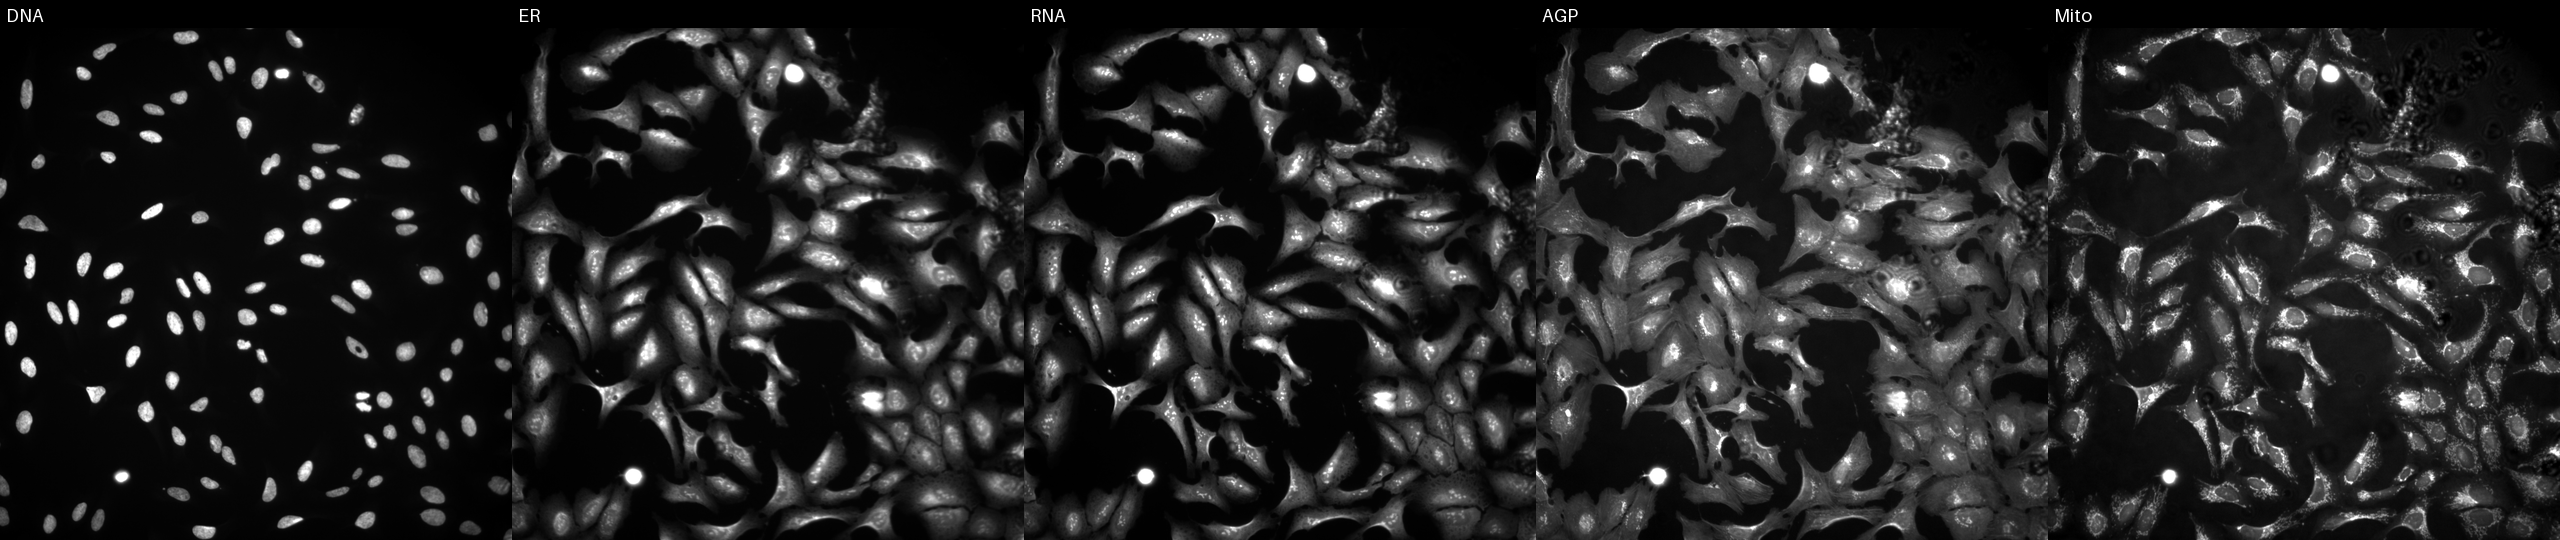
JUMP Cell Painting — ORF plate. U2OS cells overexpressing FAM114A2 via ORF transduction. Channels (left→right): DNA, ER, RNA, AGP, and Mito.